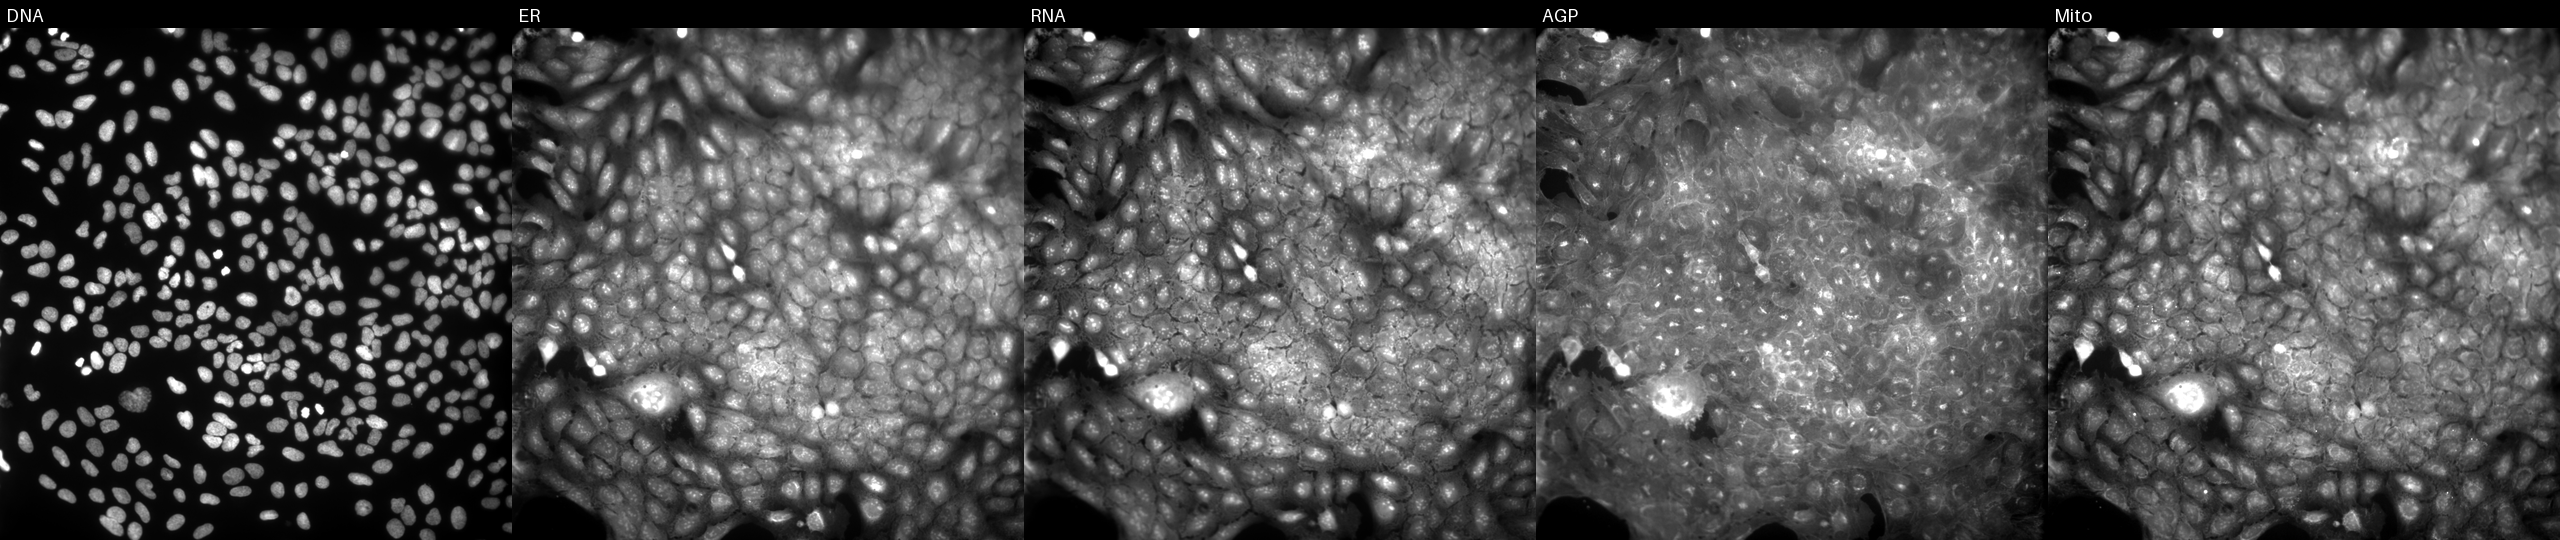
High-content fluorescence microscopy (Cell Painting). Cell line: U2OS. Perturbation: exposed to a small-molecule compound (JUMP id JCP2022_037253). The five panels, left to right, show DNA (nuclei); ER (endoplasmic reticulum); RNA (nucleoli and cytoplasmic RNA); AGP (actin cytoskeleton, Golgi, and plasma membrane); Mito (mitochondria).